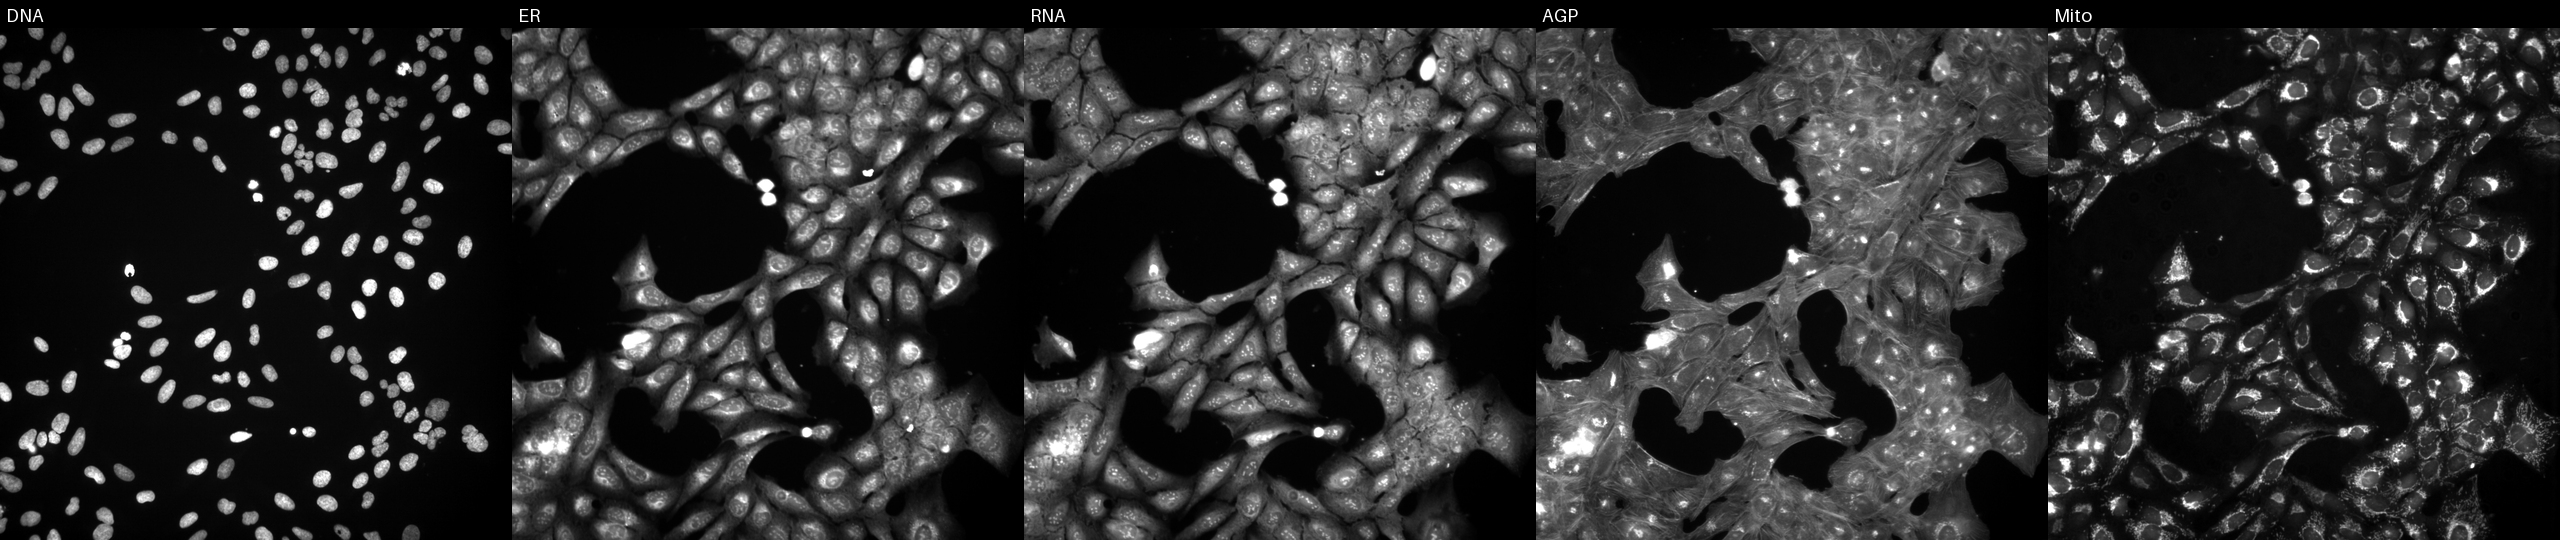
High-content fluorescence microscopy (Cell Painting). Cell line: U2OS. Perturbation: treated with DMSO vehicle only (negative control). Panels show, left to right, DNA (nuclei); ER (endoplasmic reticulum); RNA (nucleoli and cytoplasmic RNA); AGP (actin cytoskeleton, Golgi, and plasma membrane); Mito (mitochondria).